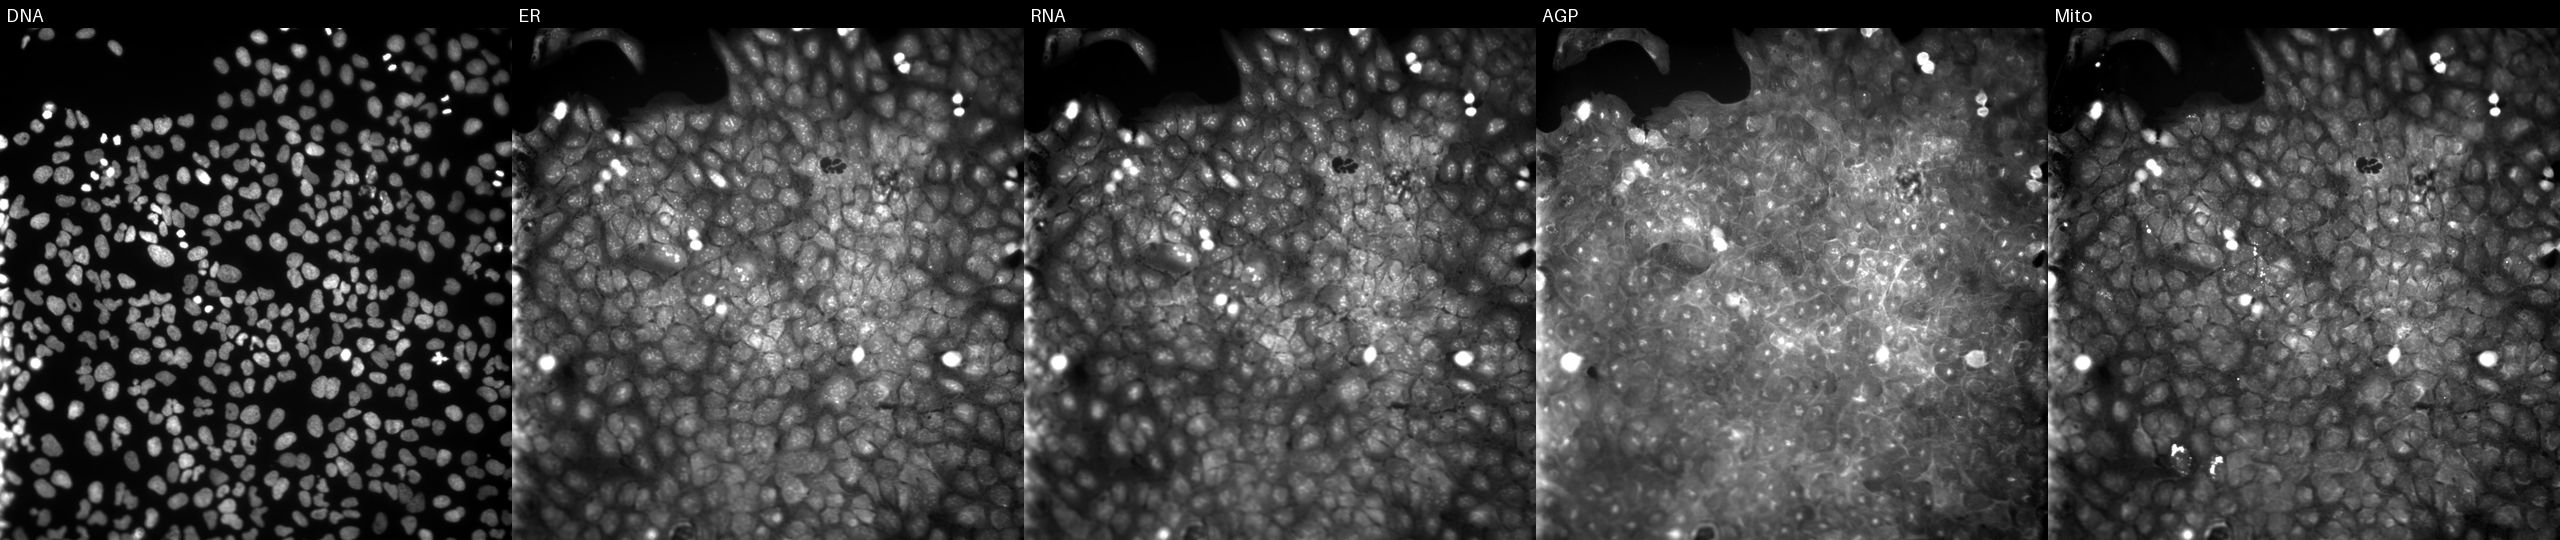
The five panels, left to right, show DNA (nuclei); ER (endoplasmic reticulum); RNA (nucleoli and cytoplasmic RNA); AGP (actin cytoskeleton, Golgi, and plasma membrane); Mito (mitochondria). U2OS osteosarcoma cells perturbed with a small-molecule compound (InChIKey GALDHROMVFISEW-UHFFFAOYSA-N). Cell Painting assay, JUMP-CP dataset.